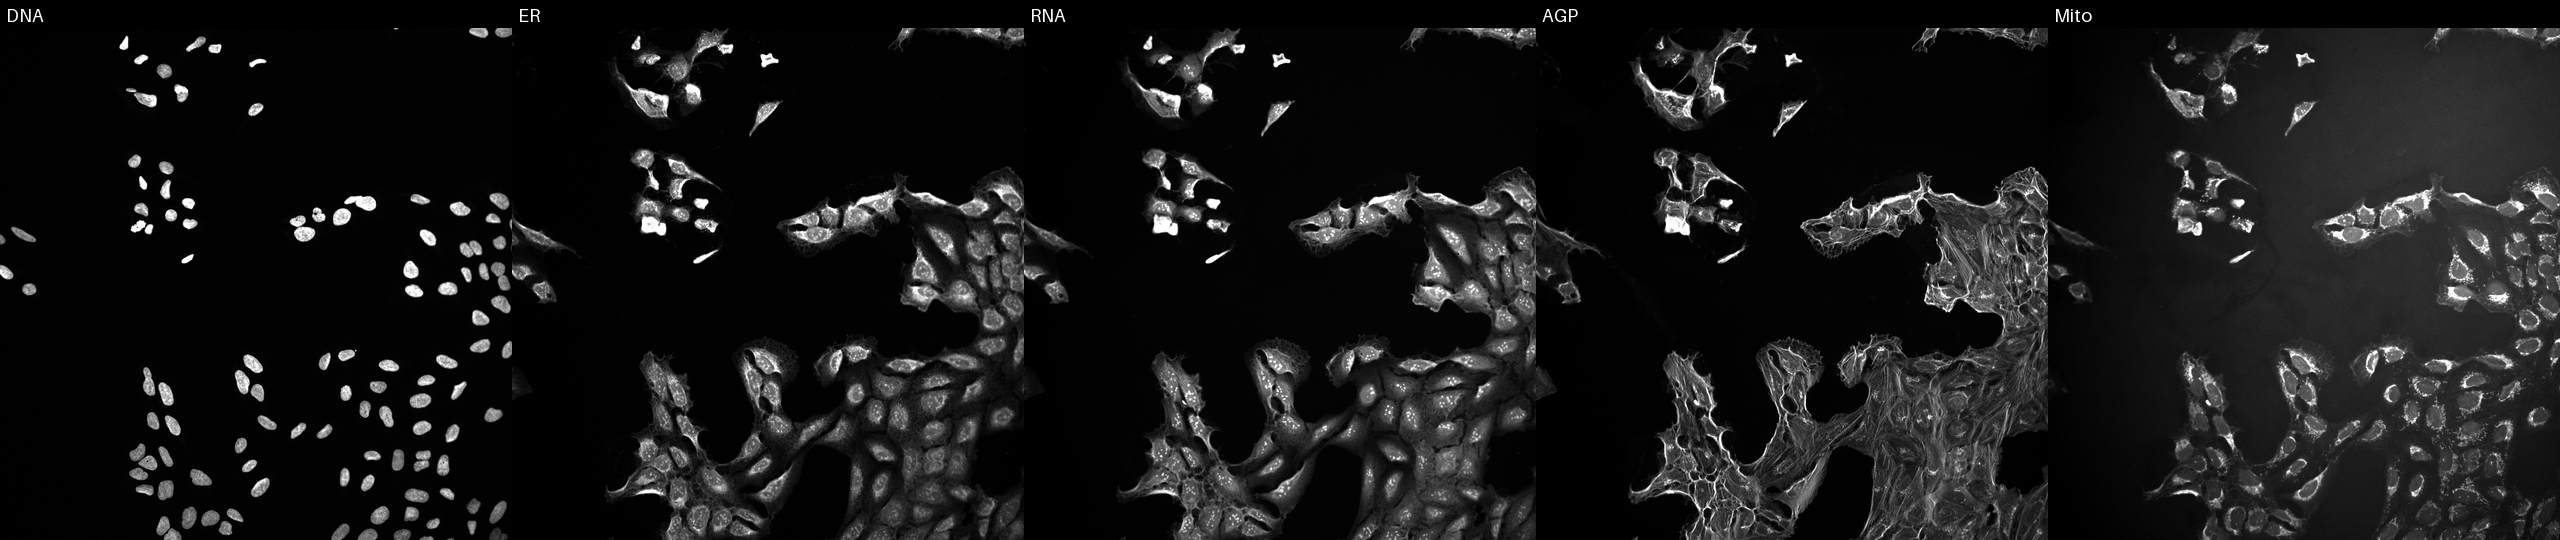
JUMP Cell Painting — TARGET2 plate. U2OS cells perturbed with a small-molecule compound (InChIKey PYNXFZCZUAOOQC-UHFFFAOYSA-N) (JUMP id JCP2022_071811). Channels (left→right): DNA (nuclei); ER (endoplasmic reticulum); RNA (nucleoli and cytoplasmic RNA); AGP (actin cytoskeleton, Golgi, and plasma membrane); Mito (mitochondria). Source 10, plate Dest210727-153003, well L18.